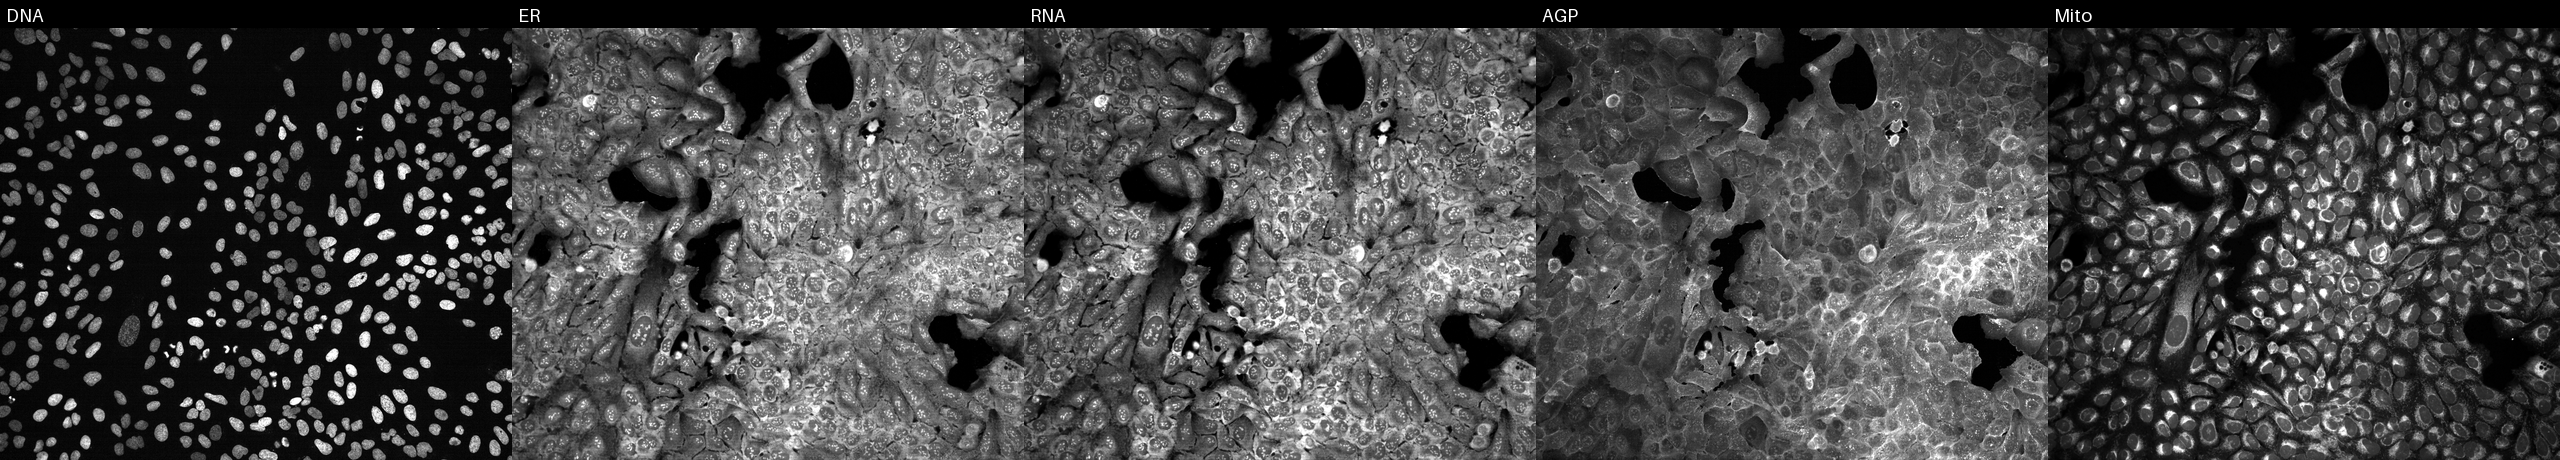
Five-channel Cell Painting image of U2OS cells CRISPR-edited to disrupt MED15. Panels show, left to right, DNA (nuclei); ER (endoplasmic reticulum); RNA (nucleoli and cytoplasmic RNA); AGP (actin cytoskeleton, Golgi, and plasma membrane); Mito (mitochondria).